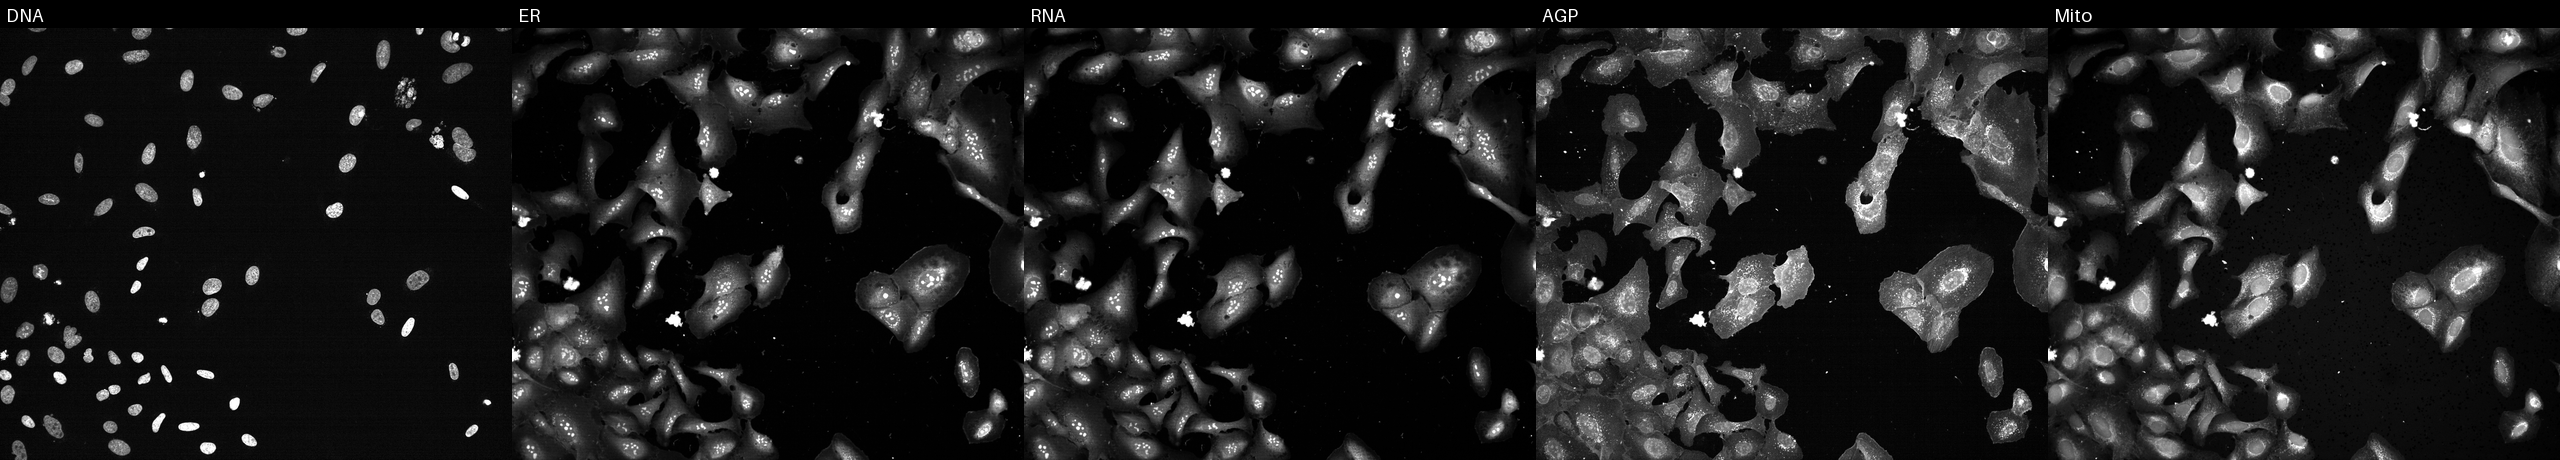
This image strip shows the five Cell Painting channels for a single field of U2OS cells following CRISPR knockout of RPA1. Panels show, left to right, DNA, ER, RNA, AGP, and Mito.